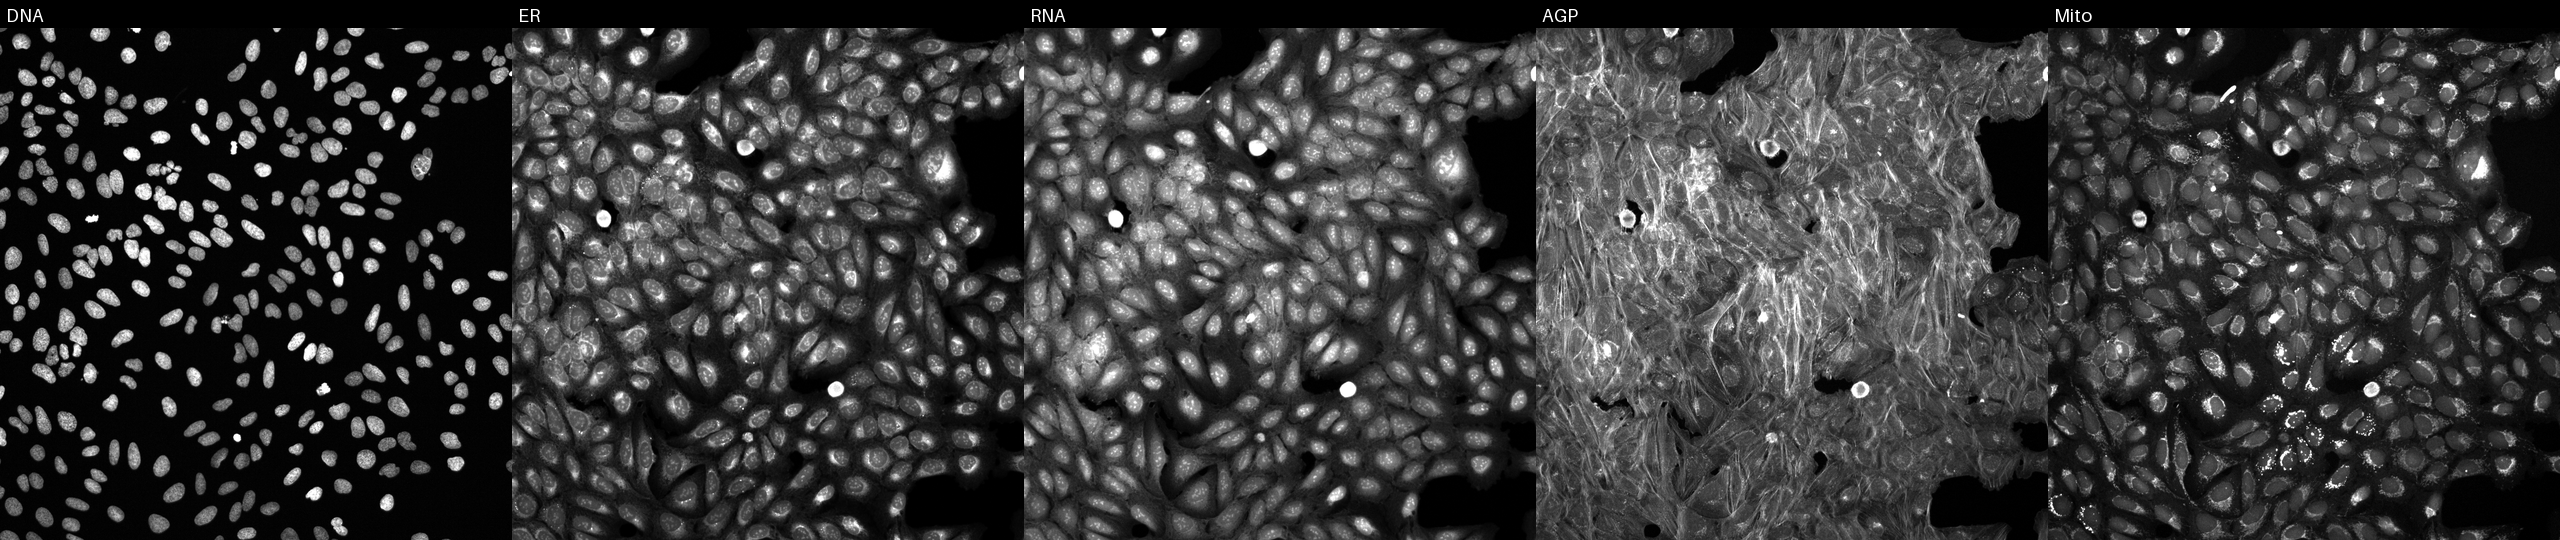
U2OS cells, Cell Painting assay, perturbed with a small-molecule compound (InChIKey PYNXFZCZUAOOQC-UHFFFAOYSA-N) (JUMP id JCP2022_071811). The five panels, left to right, show Hoechst 33342, concanavalin A, SYTO 14, phalloidin and WGA, MitoTracker. Each panel is percentile-stretched 16-bit fluorescence. Source 6, plate 110000294901, well L18.